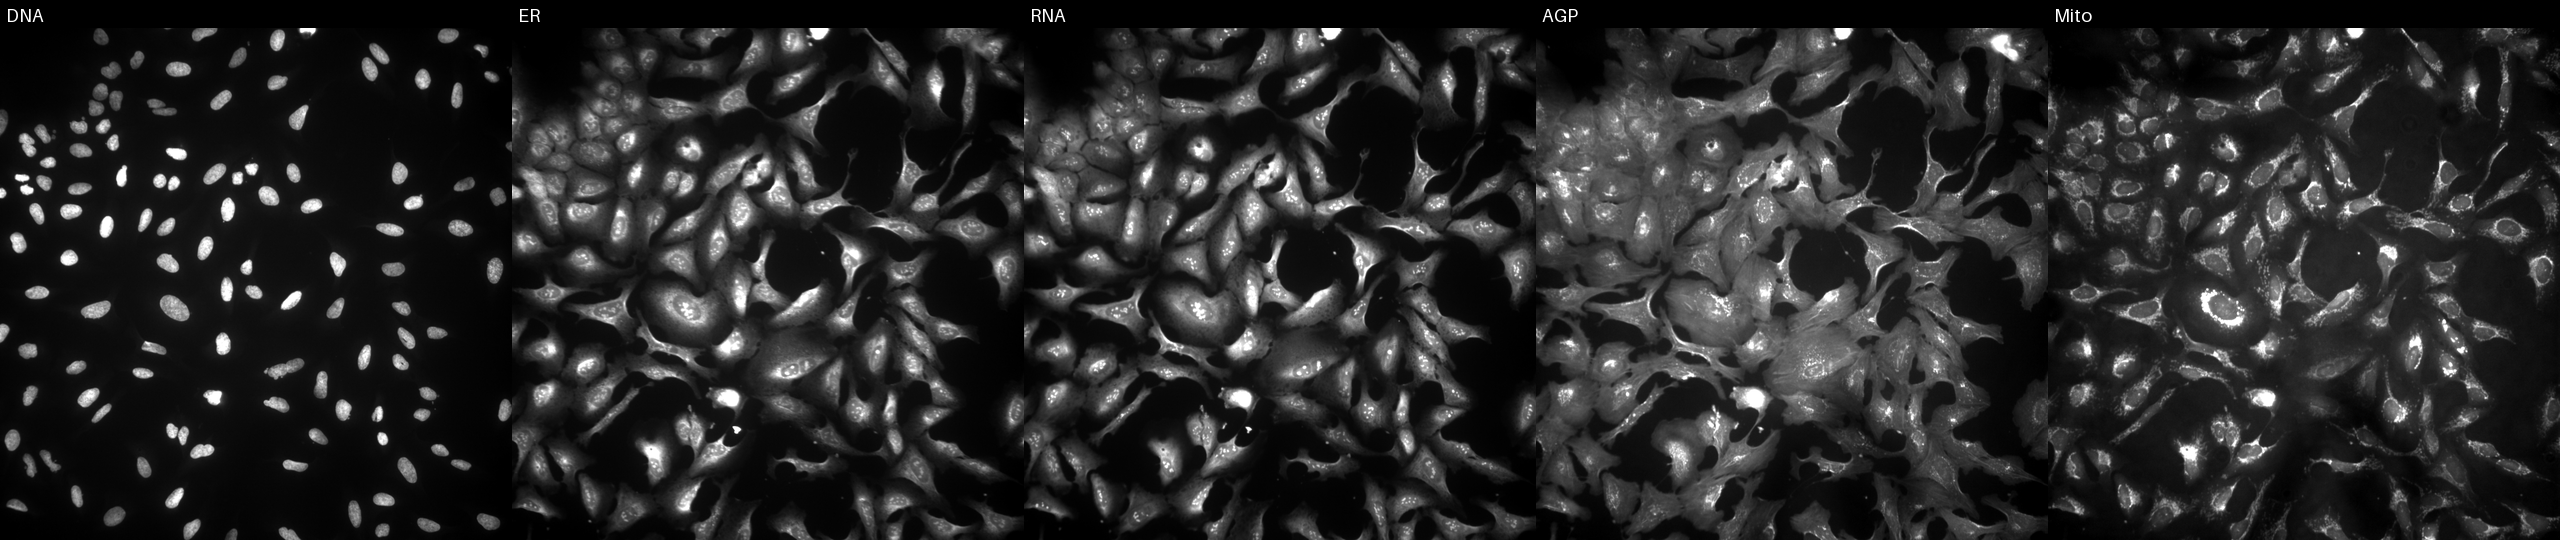
Five-channel Cell Painting image of U2OS cells overexpressing GSDMB via ORF transduction. From left to right: DNA (nuclei); ER (endoplasmic reticulum); RNA (nucleoli and cytoplasmic RNA); AGP (actin cytoskeleton, Golgi, and plasma membrane); Mito (mitochondria). Source 4, plate BR00123506, well H12.